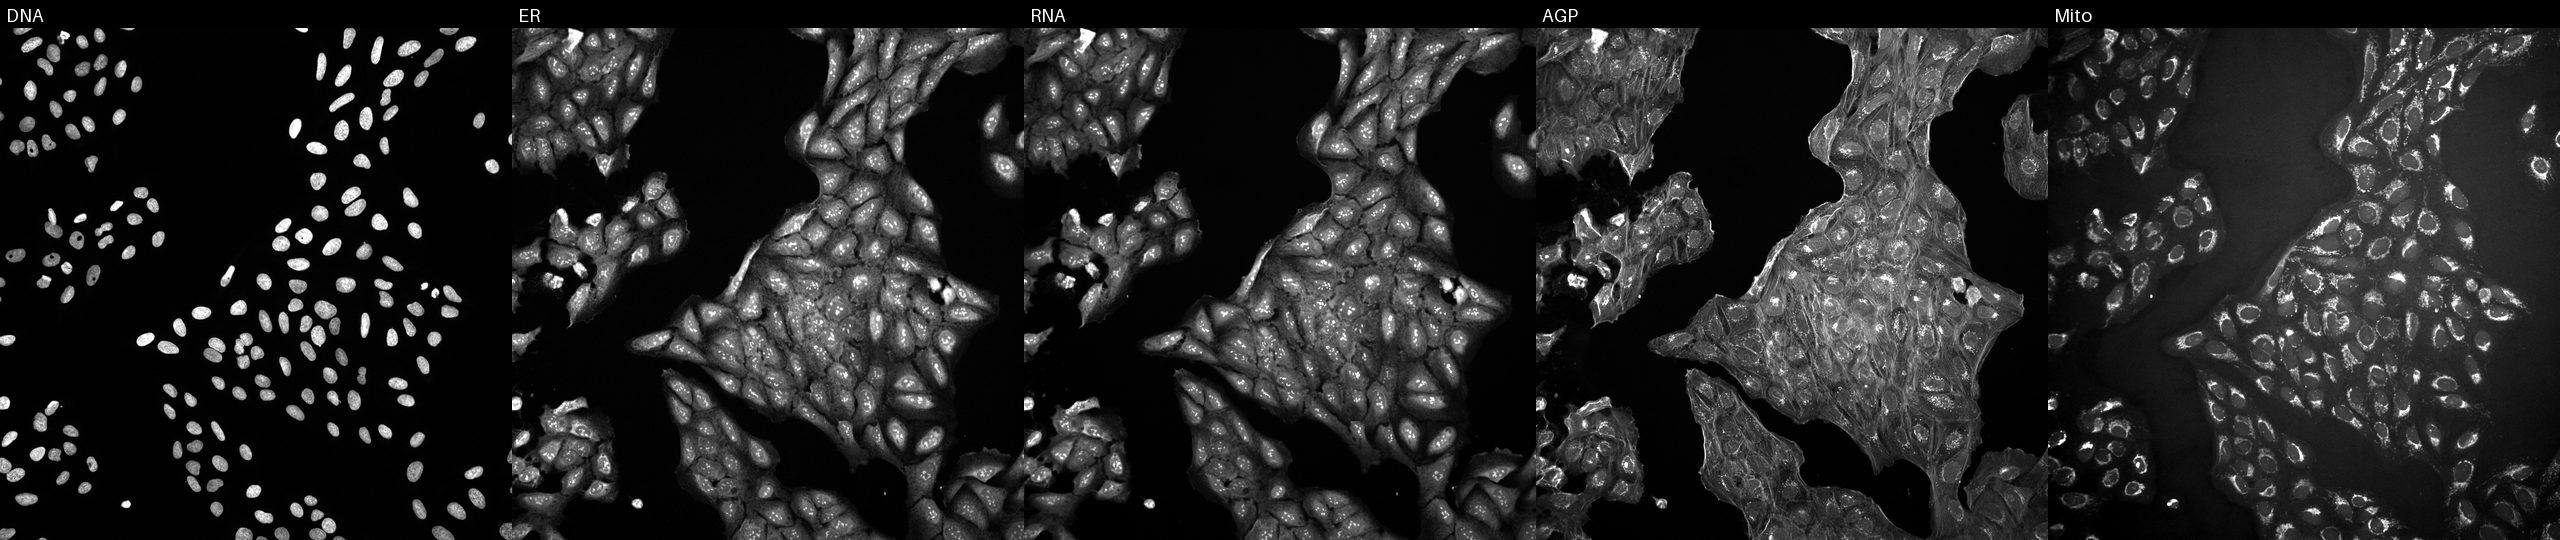
This image strip shows the five Cell Painting channels for a single field of U2OS cells exposed to a small-molecule compound (InChIKey GTWRXDFASFKZFR-UHFFFAOYSA-N) [SMILES: Cc1noc(C)c1C(=O)N1CCC(Cc2cnc3ccccc3c2)CC1] (JUMP id JCP2022_027736). The five panels, left to right, show DNA (nuclei); ER (endoplasmic reticulum); RNA (nucleoli and cytoplasmic RNA); AGP (actin cytoskeleton, Golgi, and plasma membrane); Mito (mitochondria).